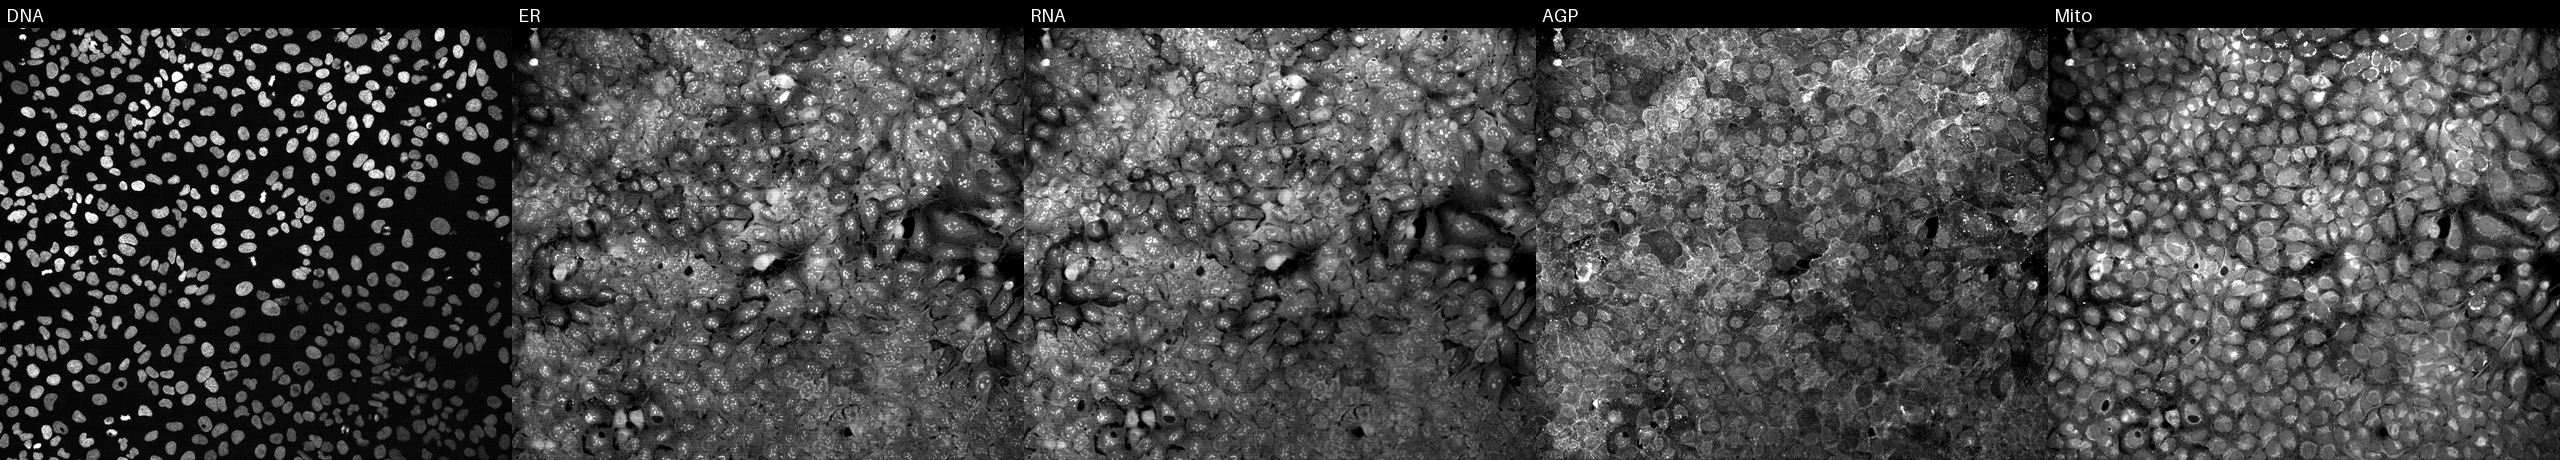
U2OS cells, Cell Painting assay, exposed to the positive-control compound quinidine (JUMP id JCP2022_050797). From left to right: DNA, ER, RNA, AGP, and Mito. Each panel is percentile-stretched 16-bit fluorescence. Source 13, plate CP-CC9-R1-01, well C24.